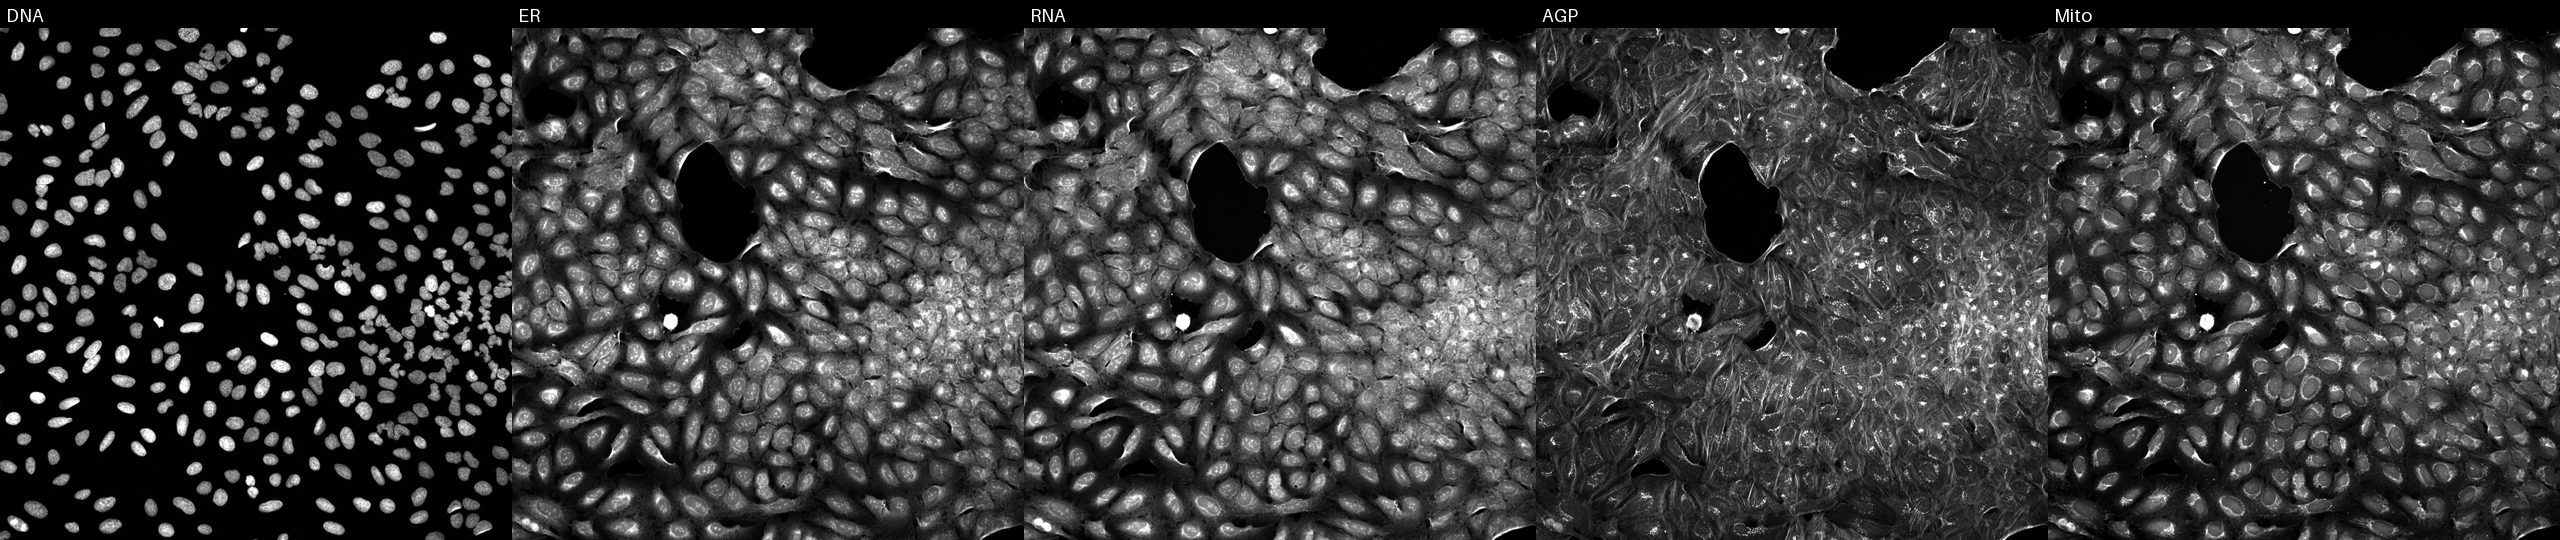
U2OS cells, Cell Painting assay, exposed to a small-molecule compound (InChIKey FKIRAMORCGEYQW-UHFFFAOYSA-N) [SMILES: O=C(Nc1cccc(-c2nc[nH]n2)c1)c1ccnc(OC2CCC2)c1]. The five panels, left to right, show DNA (nuclei); ER (endoplasmic reticulum); RNA (nucleoli and cytoplasmic RNA); AGP (actin cytoskeleton, Golgi, and plasma membrane); Mito (mitochondria). Each panel is percentile-stretched 16-bit fluorescence. Source 5, plate APTJUM106, well P09.